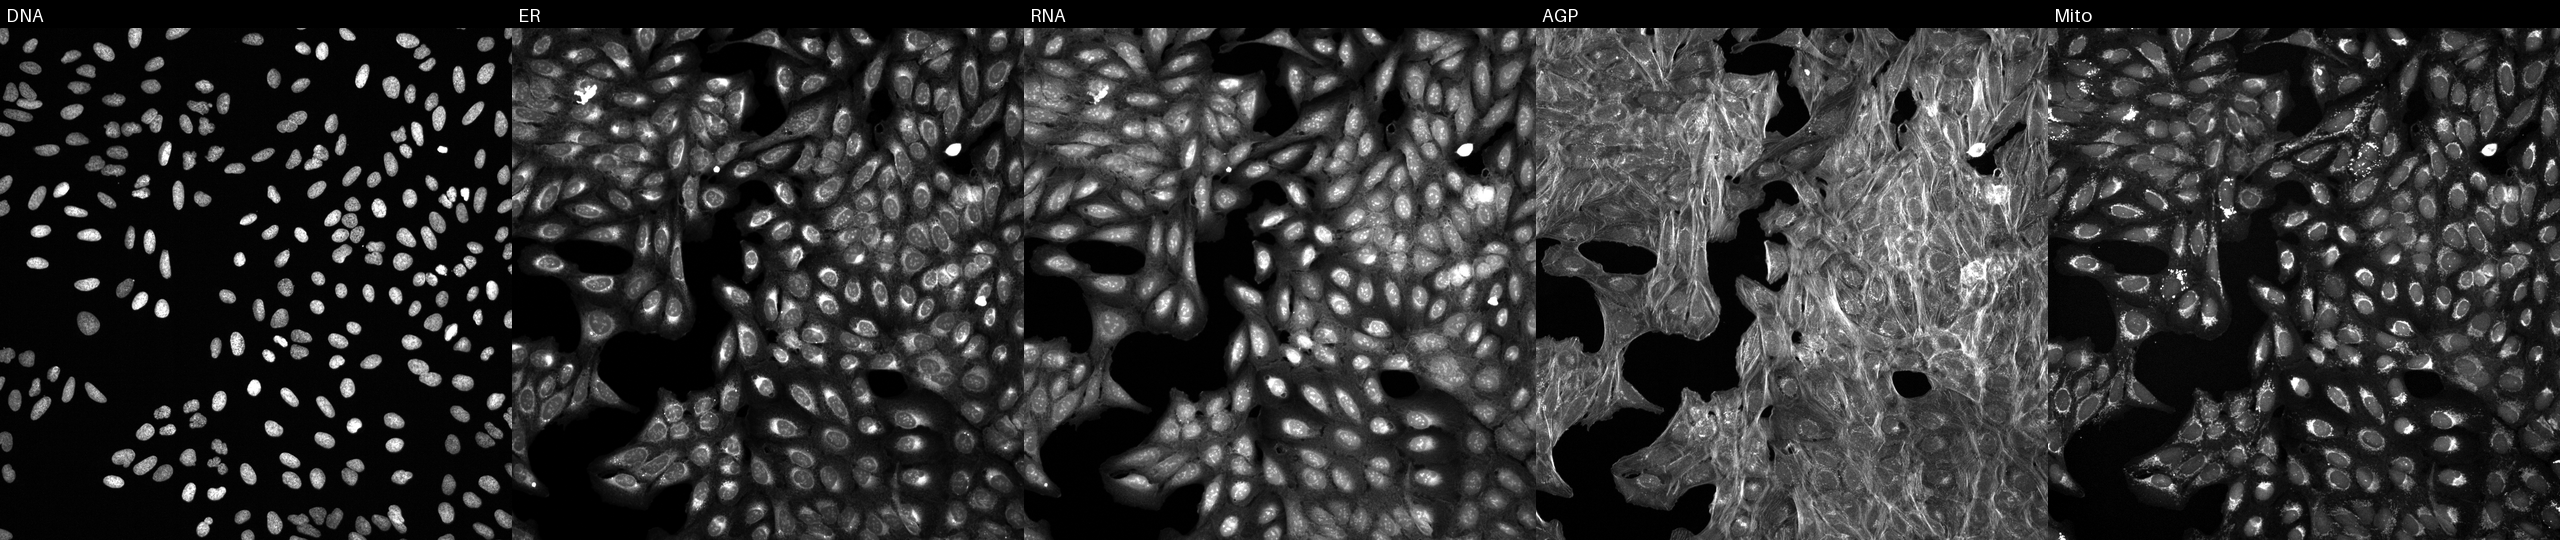
This image strip shows the five Cell Painting channels for a single field of U2OS cells exposed to a small-molecule compound (InChIKey LPGBXHWIQNZEJB-UHFFFAOYSA-N). Channels (left→right): DNA (nuclei); ER (endoplasmic reticulum); RNA (nucleoli and cytoplasmic RNA); AGP (actin cytoskeleton, Golgi, and plasma membrane); Mito (mitochondria). Source 6, plate 110000294901, well J21.